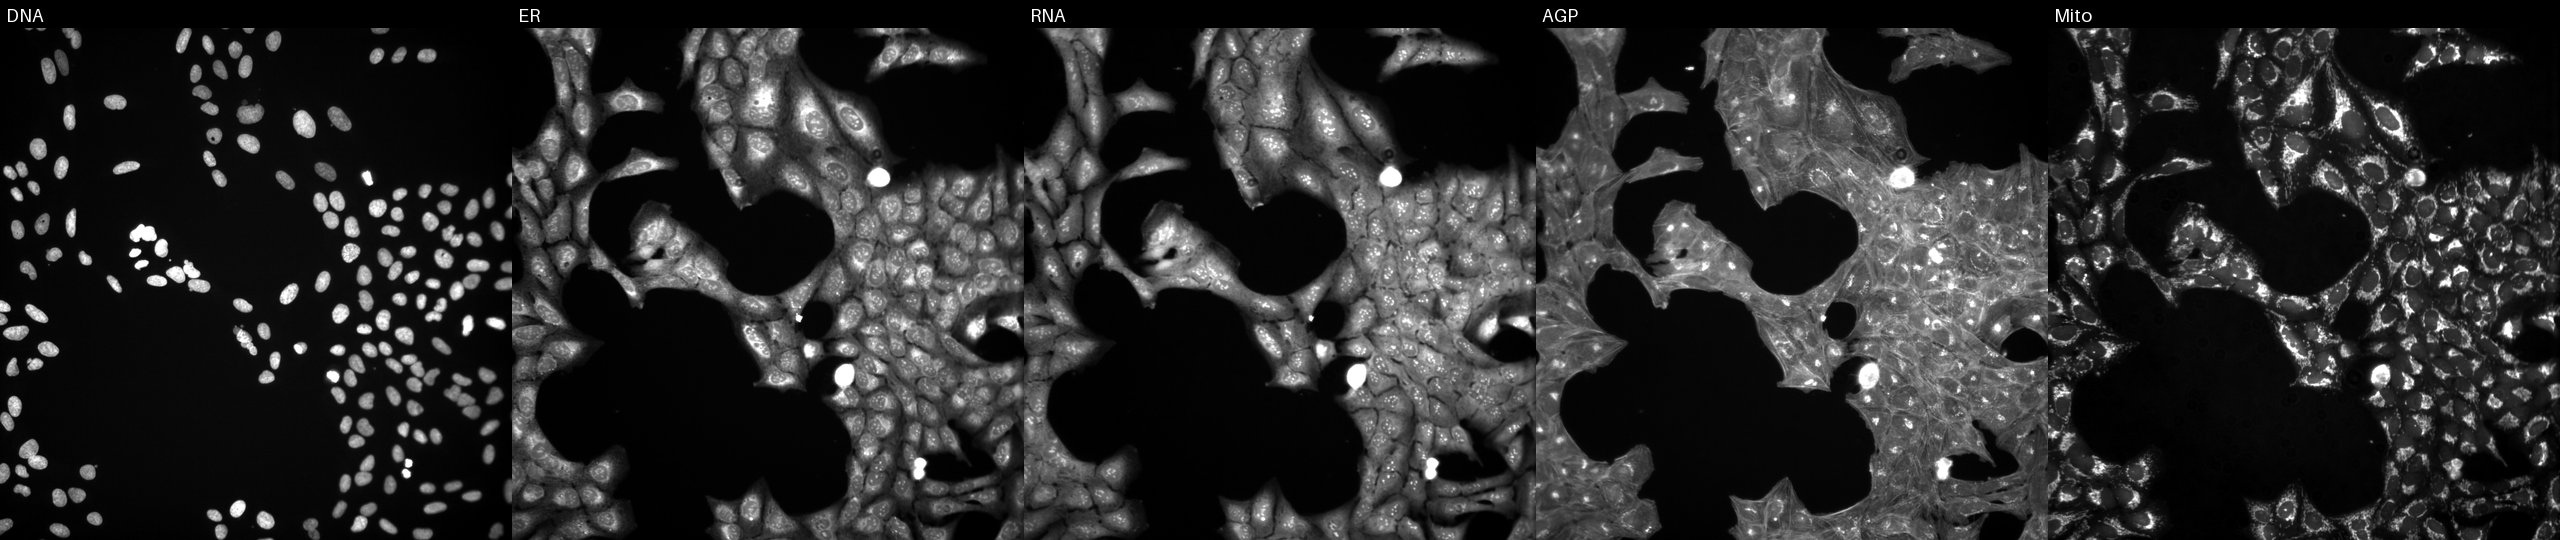
U2OS cells, Cell Painting assay, treated with dexamethasone (positive-control compound) (JUMP id JCP2022_025848). The five panels, left to right, show Hoechst 33342, concanavalin A, SYTO 14, phalloidin and WGA, MitoTracker. Each panel is percentile-stretched 16-bit fluorescence. Source 3, plate JCPQC051, well H24.